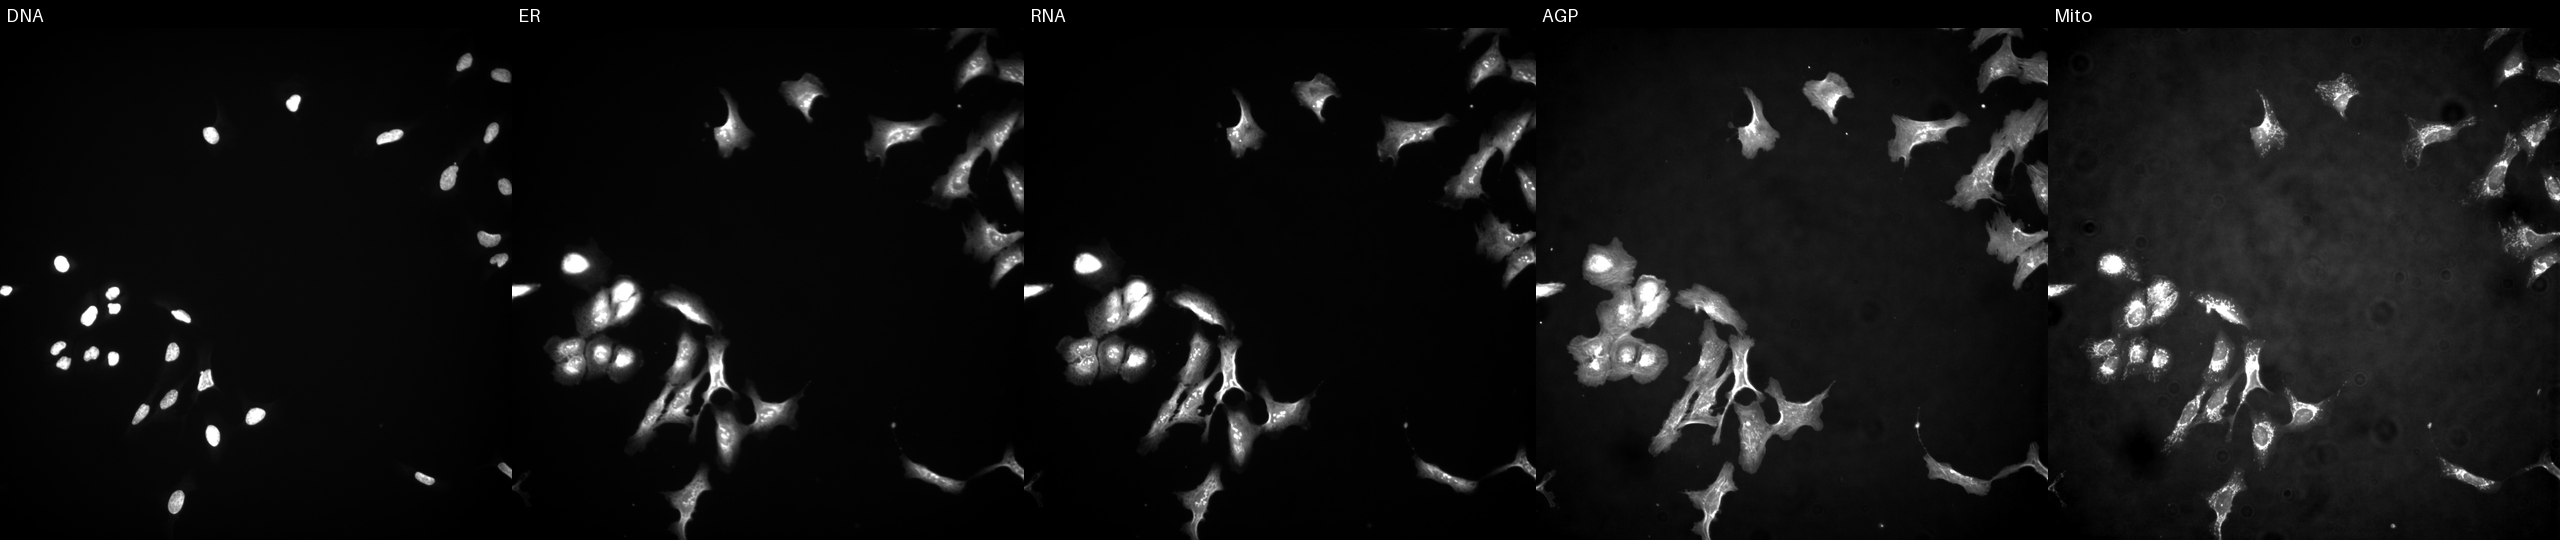
This image strip shows the five Cell Painting channels for a single field of U2OS cells overexpressing ATP6V1D via ORF transduction. From left to right: Hoechst 33342, concanavalin A, SYTO 14, phalloidin and WGA, MitoTracker. Source 4, plate BR00124784, well I11.